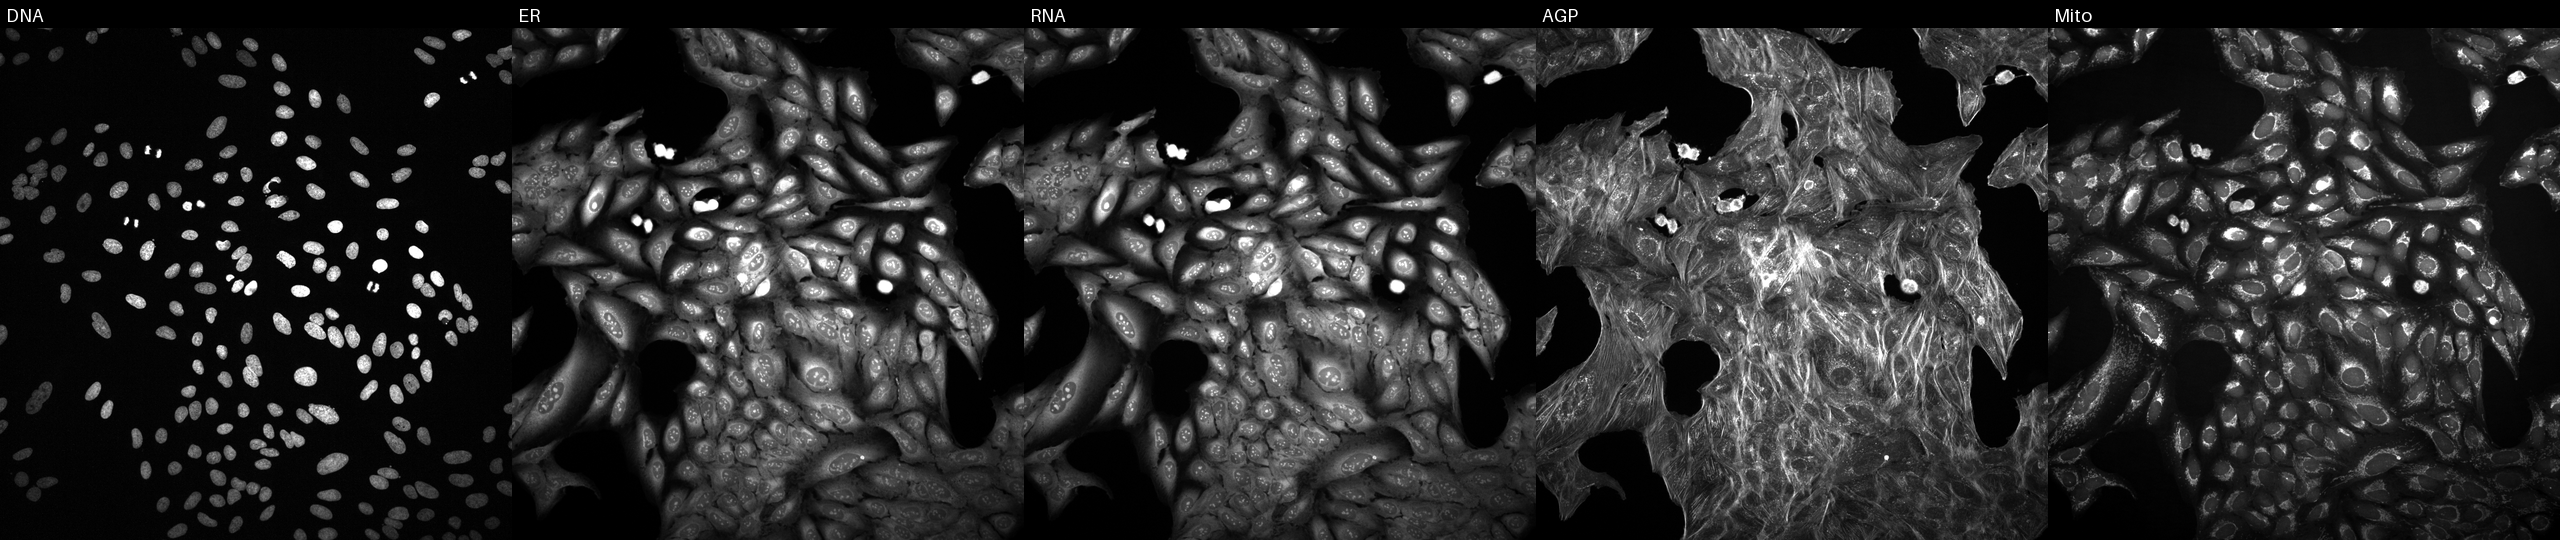
U2OS cells, Cell Painting assay, exposed to DMSO alone as a negative control (JUMP id JCP2022_033924). From left to right: DNA (nuclei); ER (endoplasmic reticulum); RNA (nucleoli and cytoplasmic RNA); AGP (actin cytoskeleton, Golgi, and plasma membrane); Mito (mitochondria). Each panel is percentile-stretched 16-bit fluorescence.